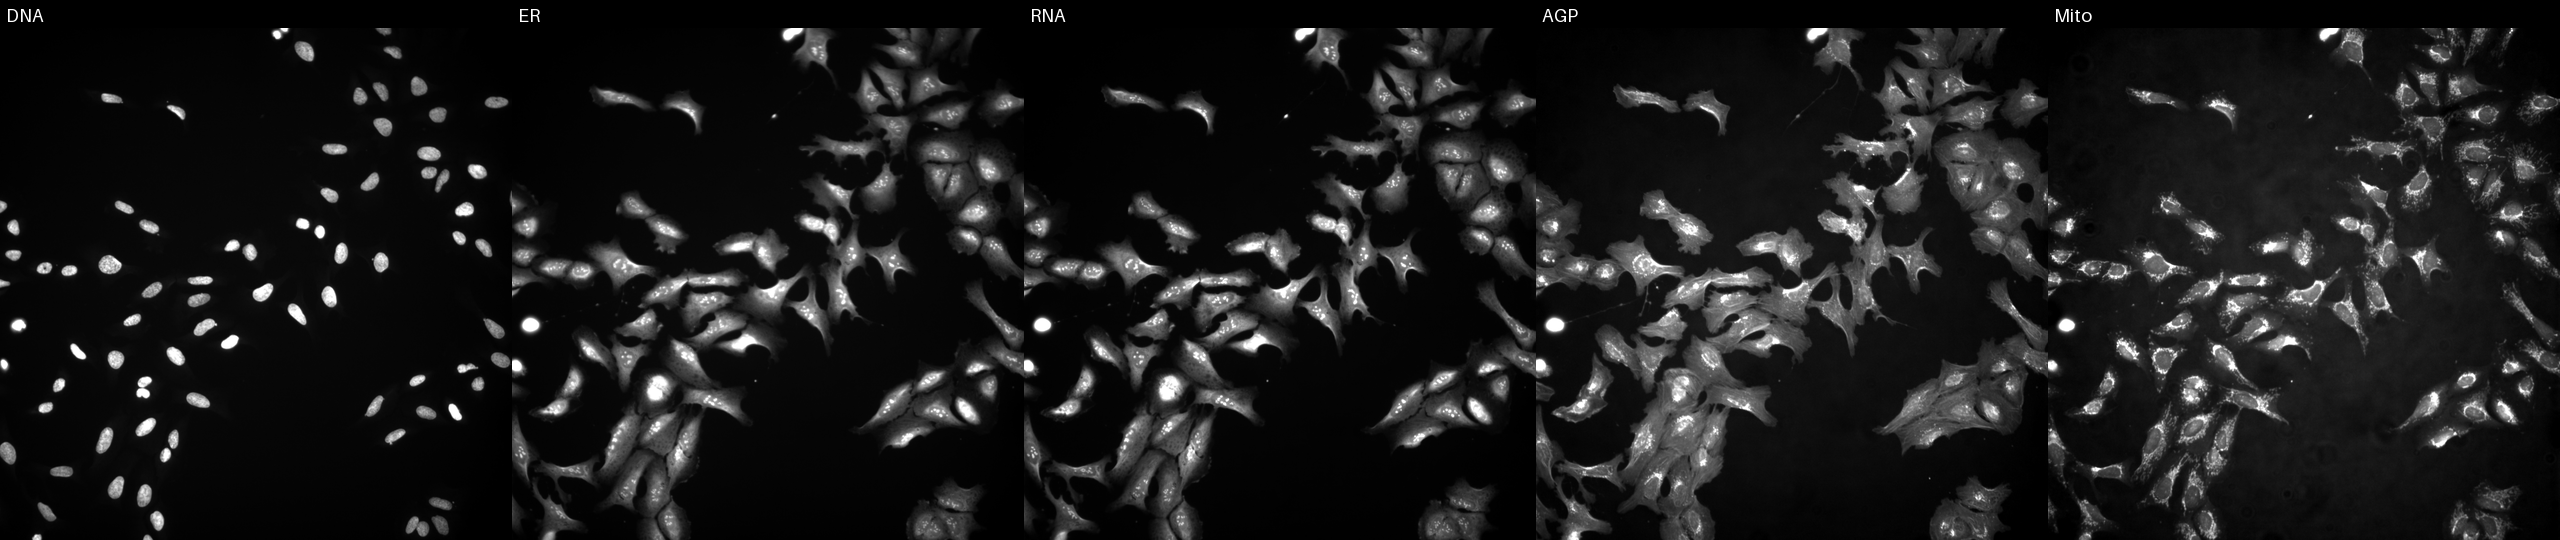
This image strip shows the five Cell Painting channels for a single field of U2OS cells transduced with an ORF construct for ZNF324. From left to right: DNA, ER, RNA, AGP, and Mito. Source 4, plate BR00117035, well F06.